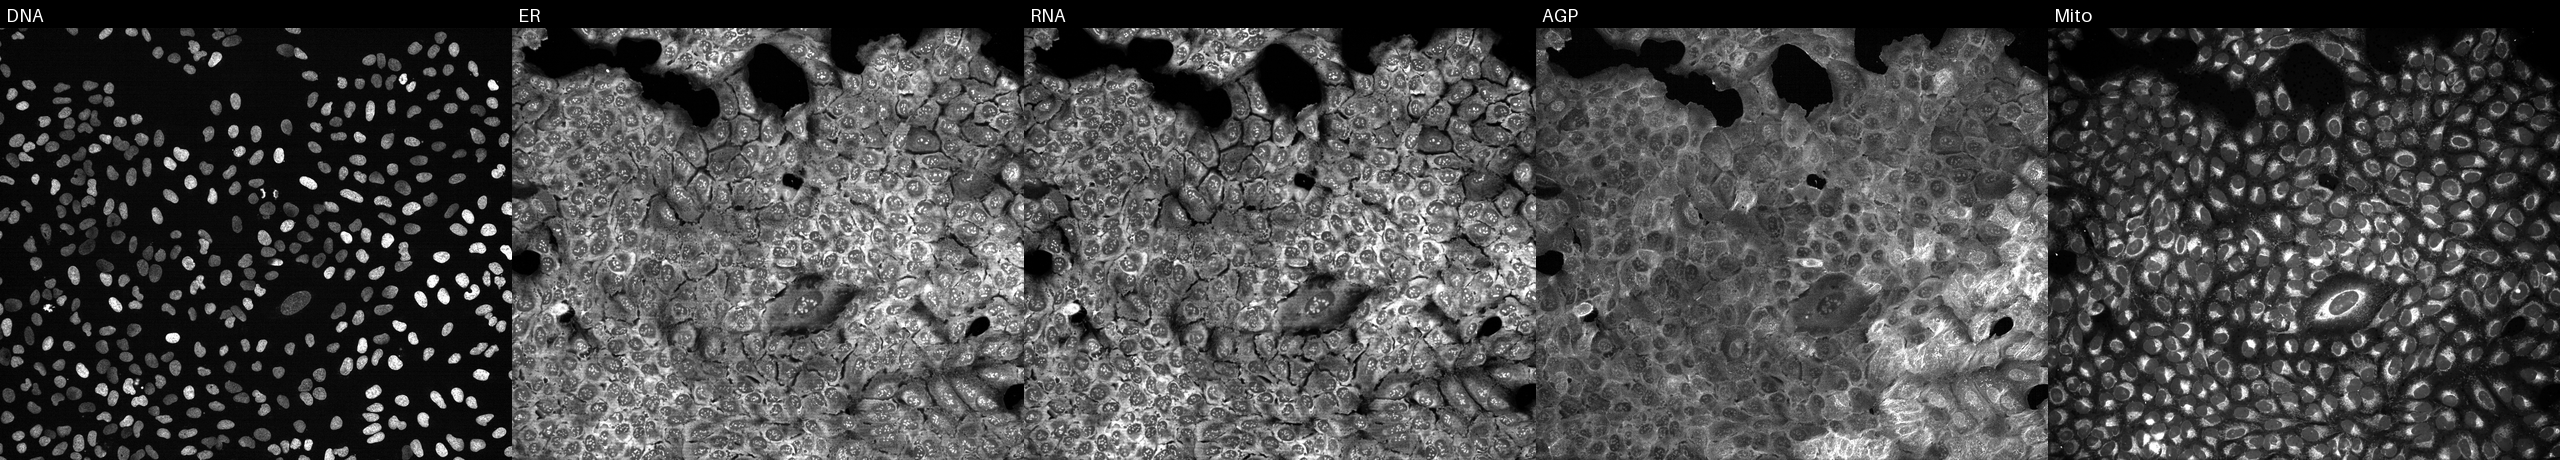
This image strip shows the five Cell Painting channels for a single field of U2OS cells CRISPR-edited to disrupt CD14. Channels (left→right): DNA, ER, RNA, AGP, and Mito.